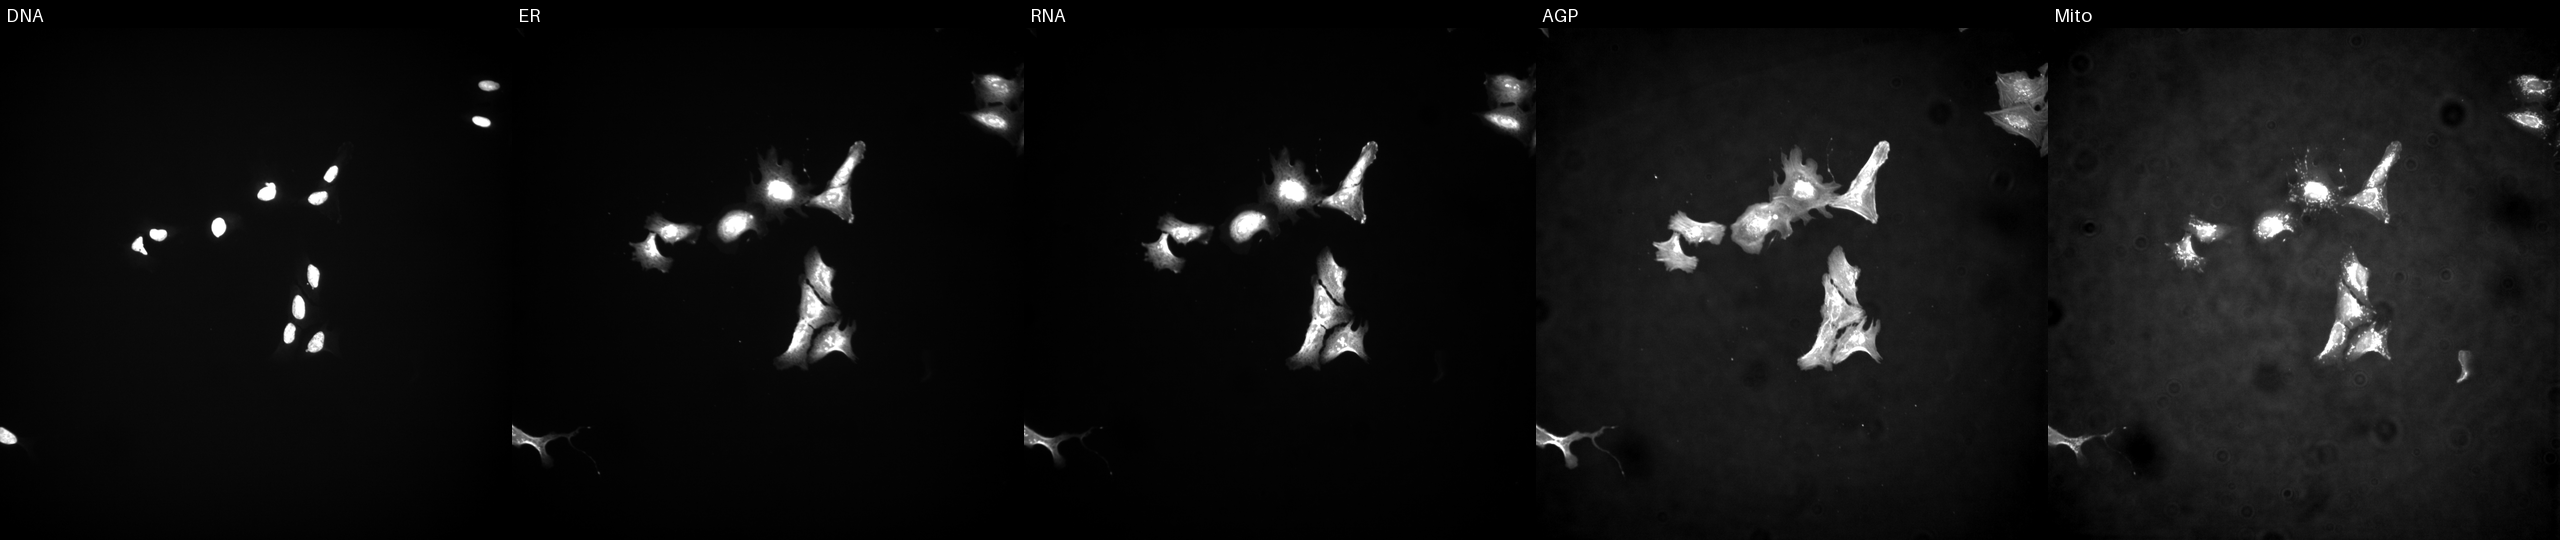
JUMP Cell Painting — ORF plate. U2OS cells transduced with an ORF construct for CD74. Panels show, left to right, Hoechst 33342, concanavalin A, SYTO 14, phalloidin and WGA, MitoTracker. Source 4, plate BR00124784, well J16.